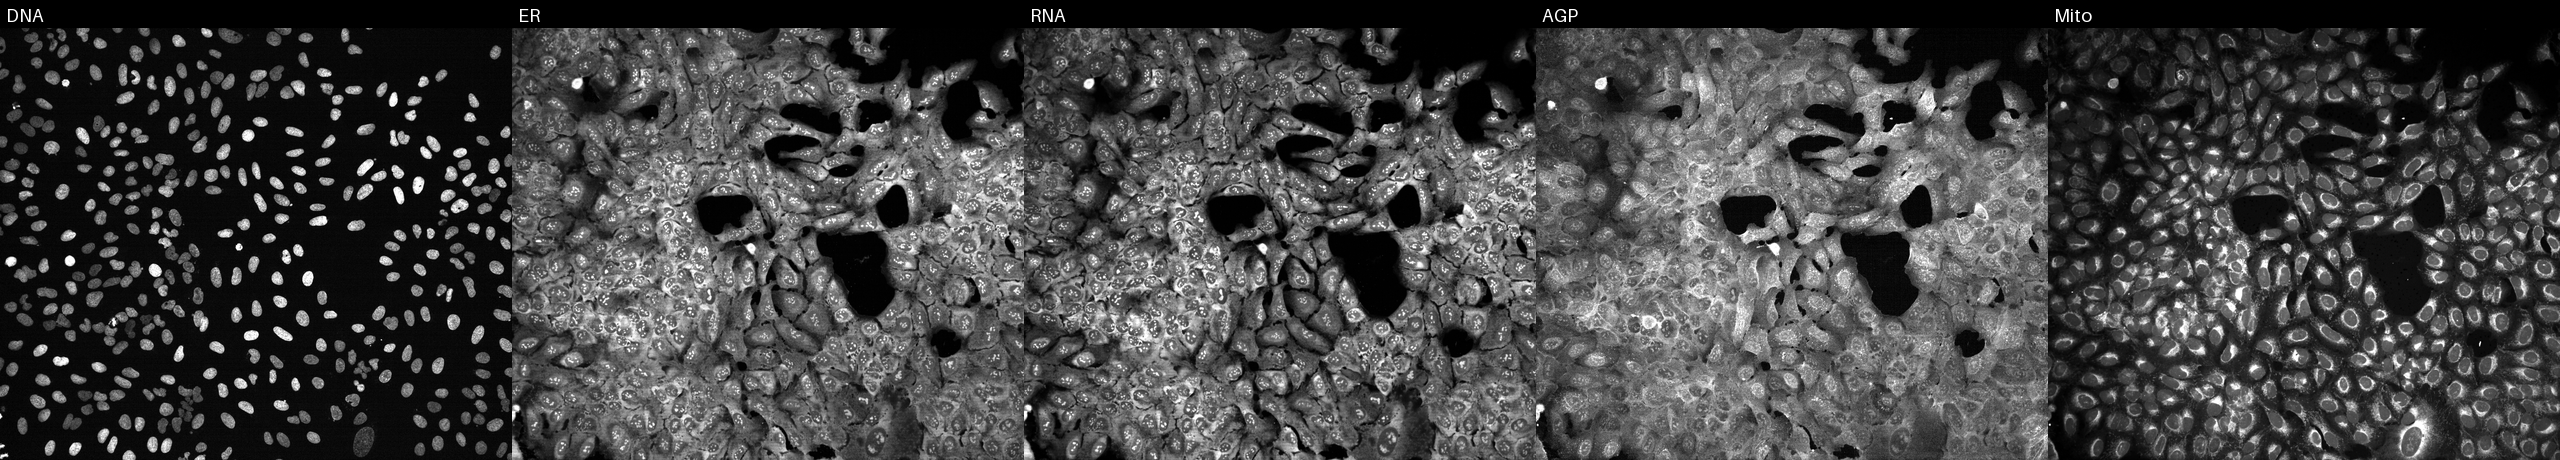
High-content fluorescence microscopy (Cell Painting). Cell line: U2OS. Perturbation: with DDX3Y knocked out by CRISPR (JUMP id JCP2022_801737). From left to right: DNA (nuclei); ER (endoplasmic reticulum); RNA (nucleoli and cytoplasmic RNA); AGP (actin cytoskeleton, Golgi, and plasma membrane); Mito (mitochondria). Source 13, plate CP-CC9-R2-02, well M09.